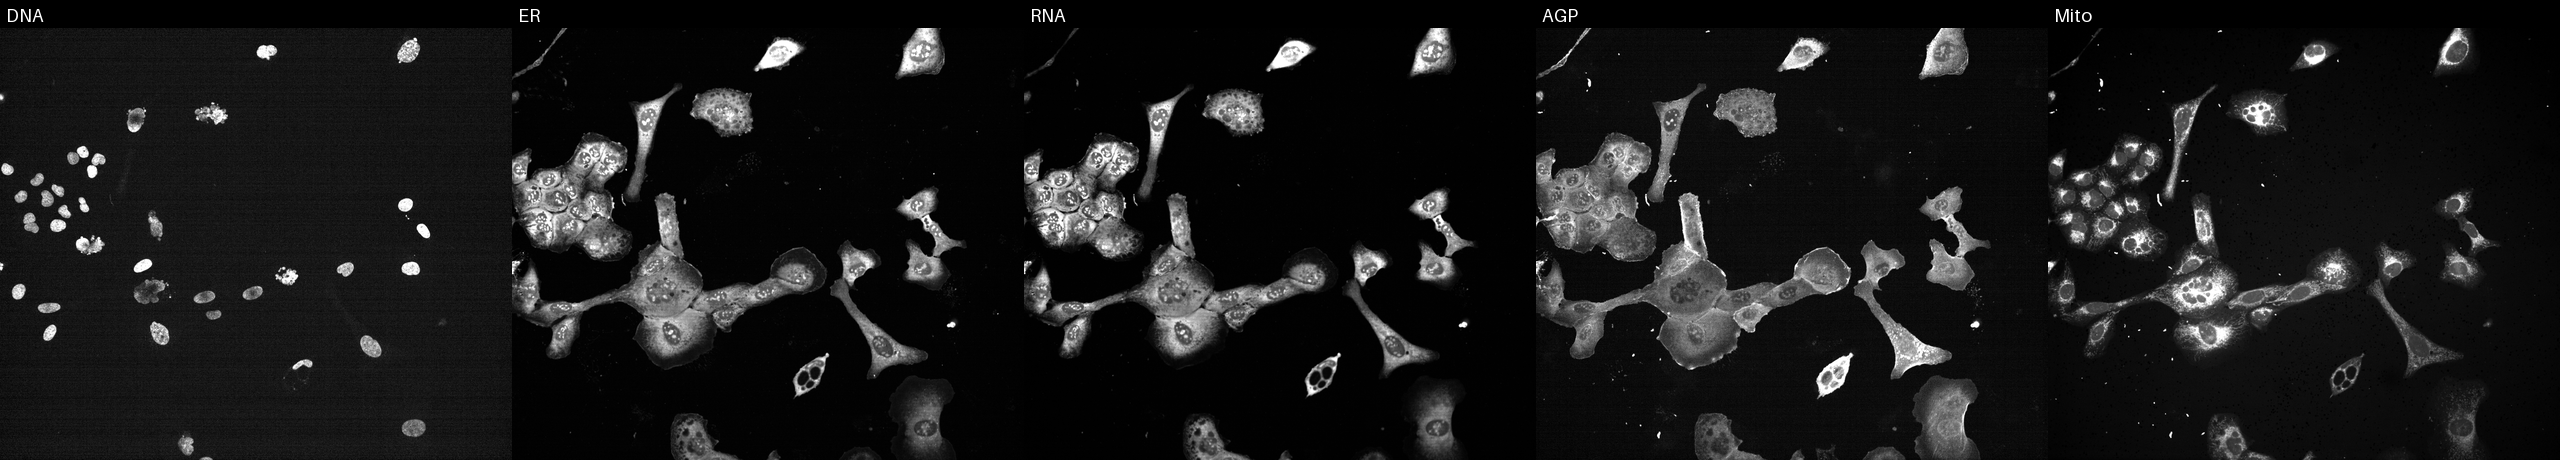
This image strip shows the five Cell Painting channels for a single field of U2OS cells with PLK1 knocked out by CRISPR (positive control) (JUMP id JCP2022_805264). Panels show, left to right, DNA, ER, RNA, AGP, and Mito. Source 13, plate CP-CC9-R2-01, well A23.